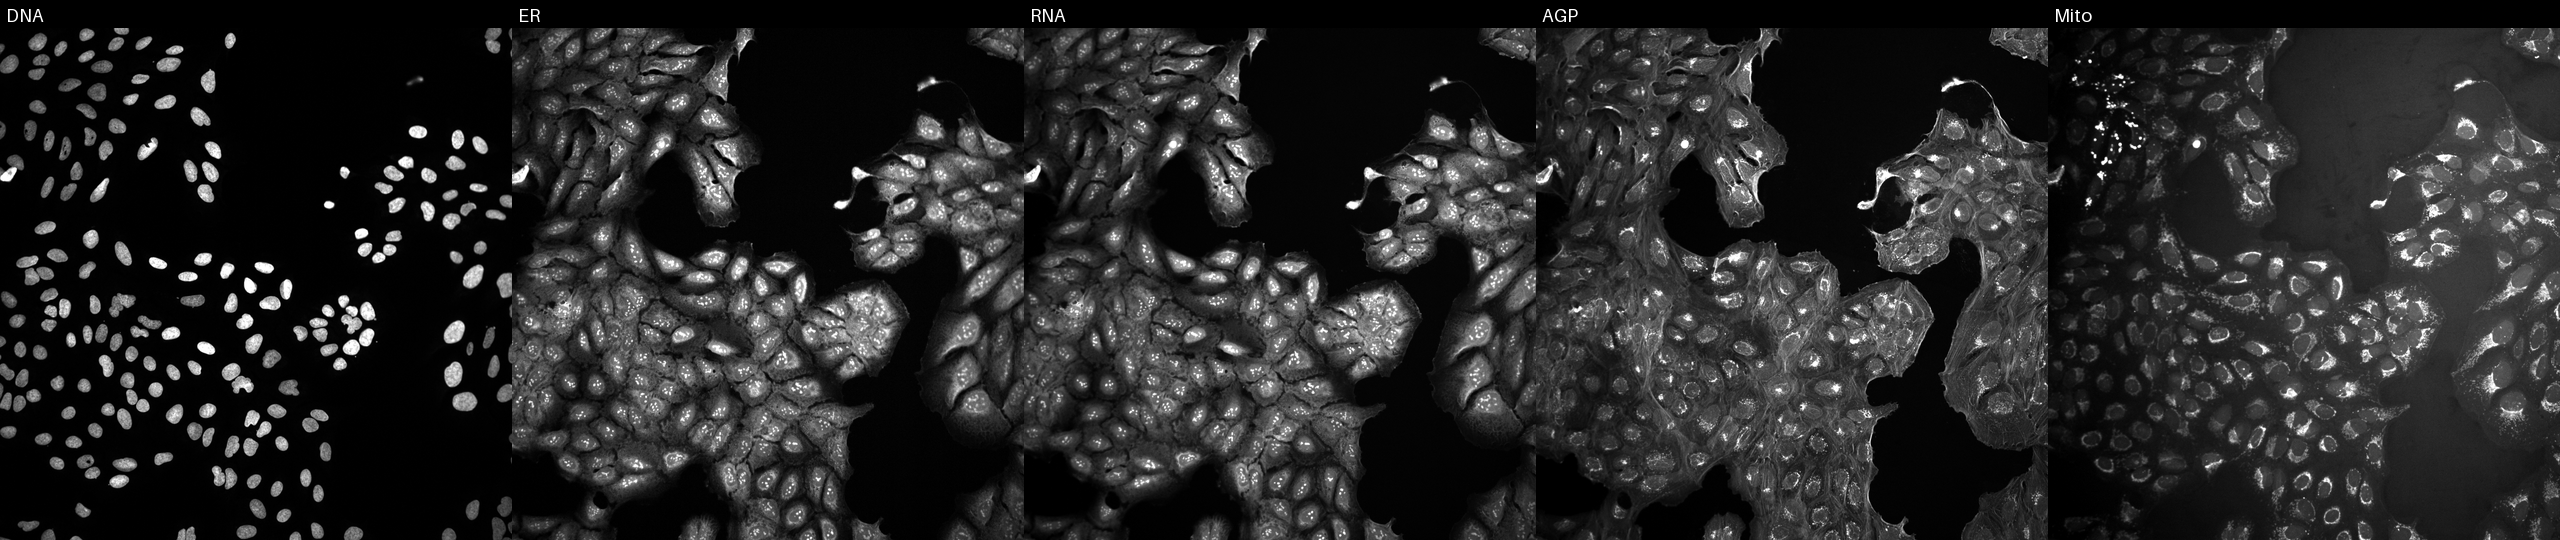
From left to right: DNA, ER, RNA, AGP, and Mito. U2OS osteosarcoma cells untreated (empty-well control). Cell Painting assay, JUMP-CP dataset. Source 10, plate Dest210531-152149, well L22.